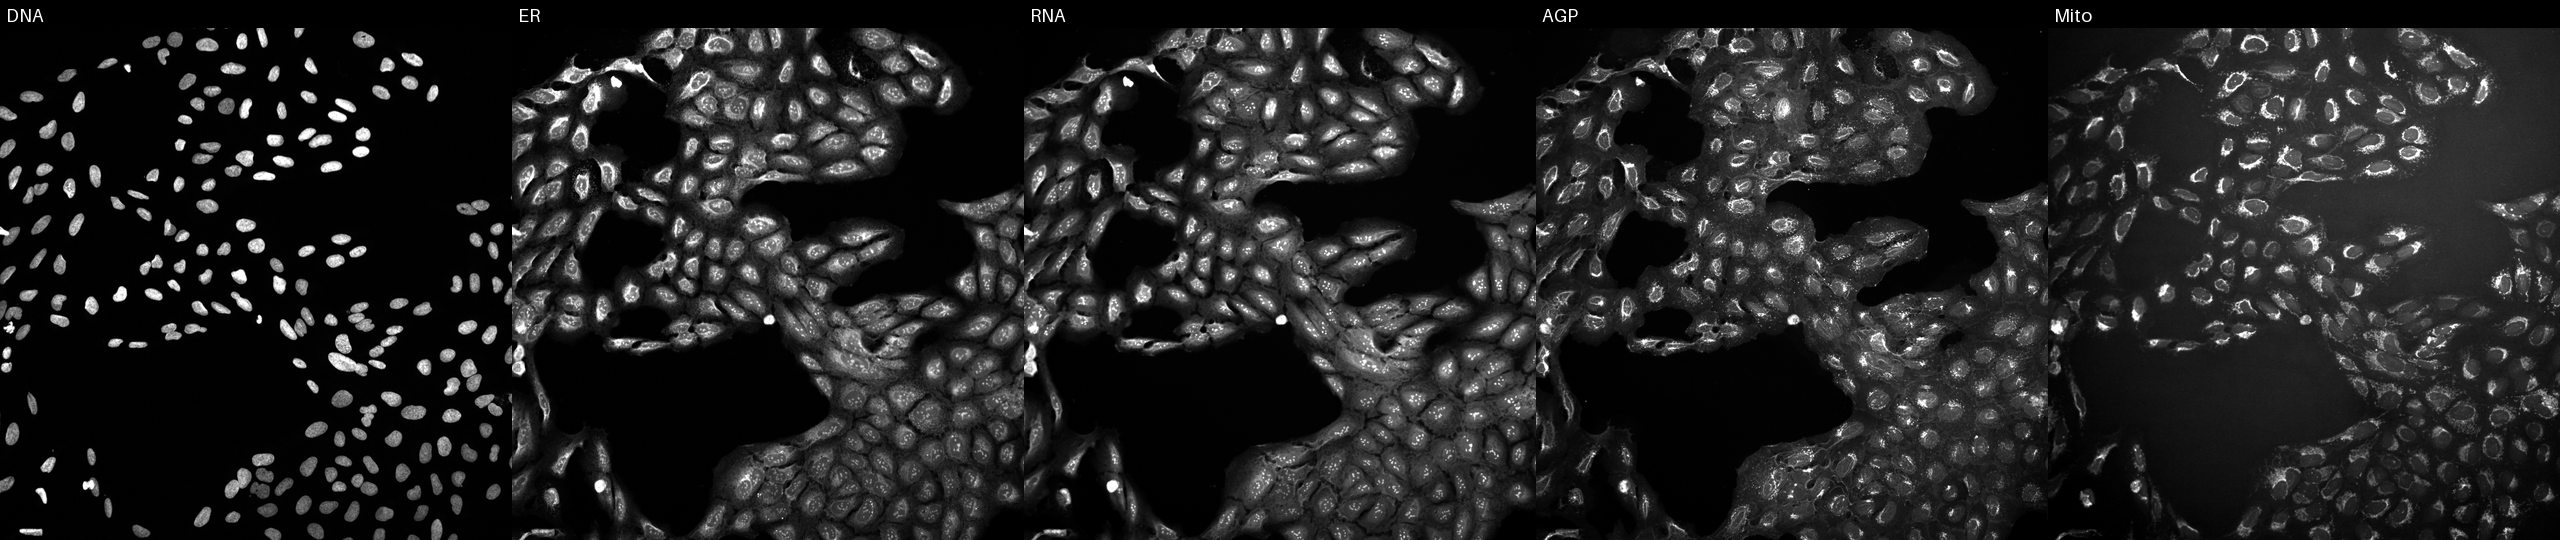
Five-channel Cell Painting image of U2OS cells exposed to a small-molecule compound (InChIKey JHSXDAWGLCZYSM-UHFFFAOYSA-N) [SMILES: Cc1cc(Cl)ccc1OCCCC(O)=NO] (JUMP id JCP2022_039863). Panels show, left to right, Hoechst 33342, concanavalin A, SYTO 14, phalloidin and WGA, MitoTracker. Source 10, plate Dest210803-153958, well H10.